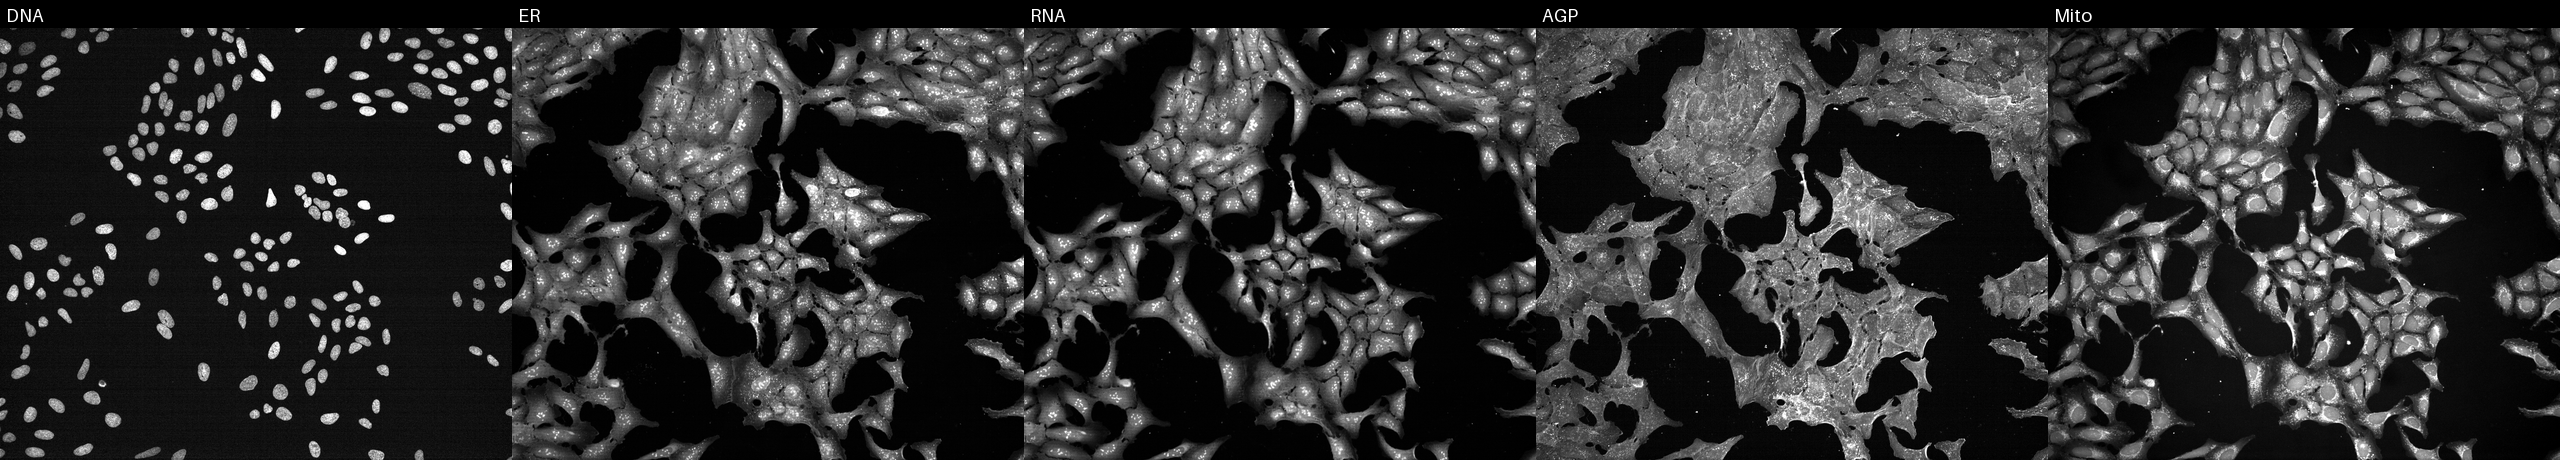
Five-channel Cell Painting image of U2OS cells exposed to a small-molecule compound. Panels show, left to right, DNA (nuclei); ER (endoplasmic reticulum); RNA (nucleoli and cytoplasmic RNA); AGP (actin cytoskeleton, Golgi, and plasma membrane); Mito (mitochondria). Source 7, plate CP2-SC1-25, well H13.